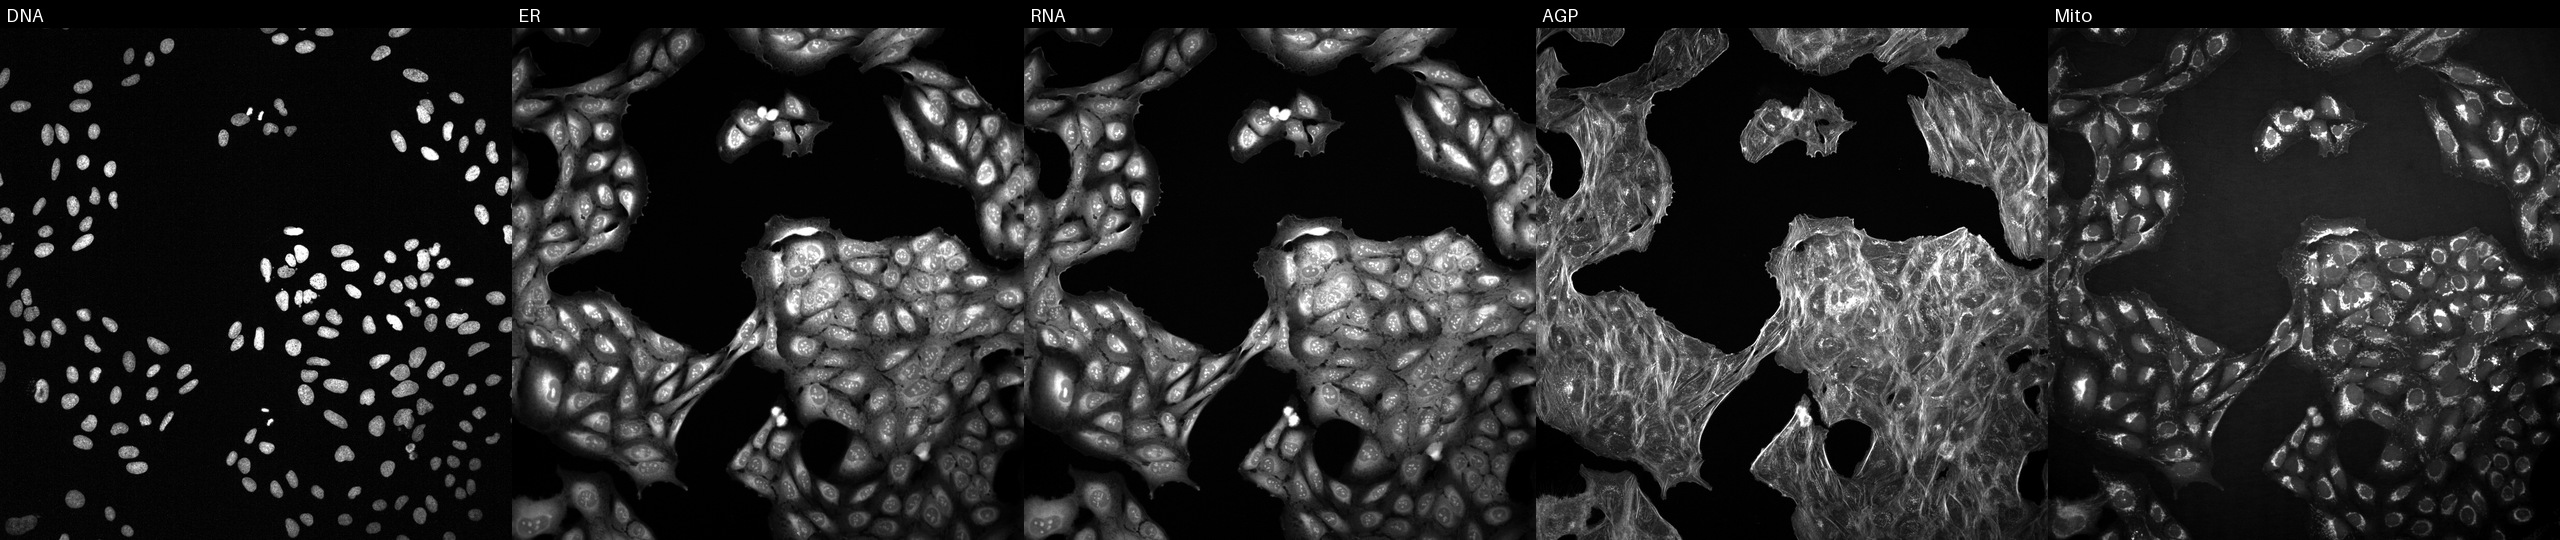
This image strip shows the five Cell Painting channels for a single field of U2OS cells with an unidentified perturbation (not annotated in JUMP metadata). The five panels, left to right, show DNA, ER, RNA, AGP, and Mito. Source 2, plate 1053601763, well H14.